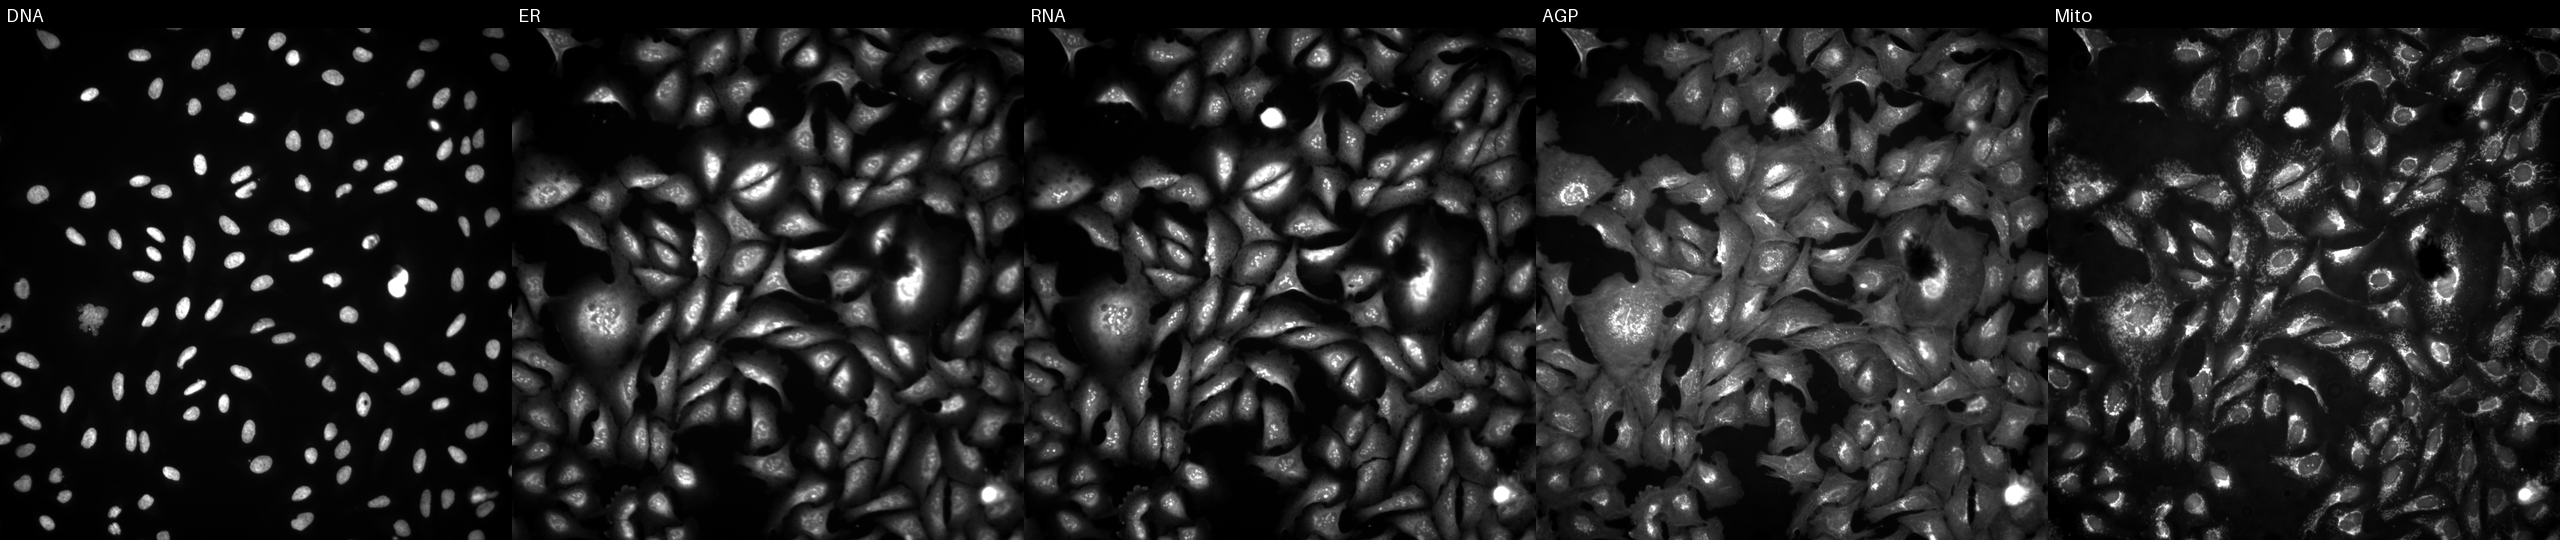
This image strip shows the five Cell Painting channels for a single field of U2OS cells transduced with an ORF construct for C4orf36 (JUMP id JCP2022_904569). Channels (left→right): DNA (nuclei); ER (endoplasmic reticulum); RNA (nucleoli and cytoplasmic RNA); AGP (actin cytoskeleton, Golgi, and plasma membrane); Mito (mitochondria).